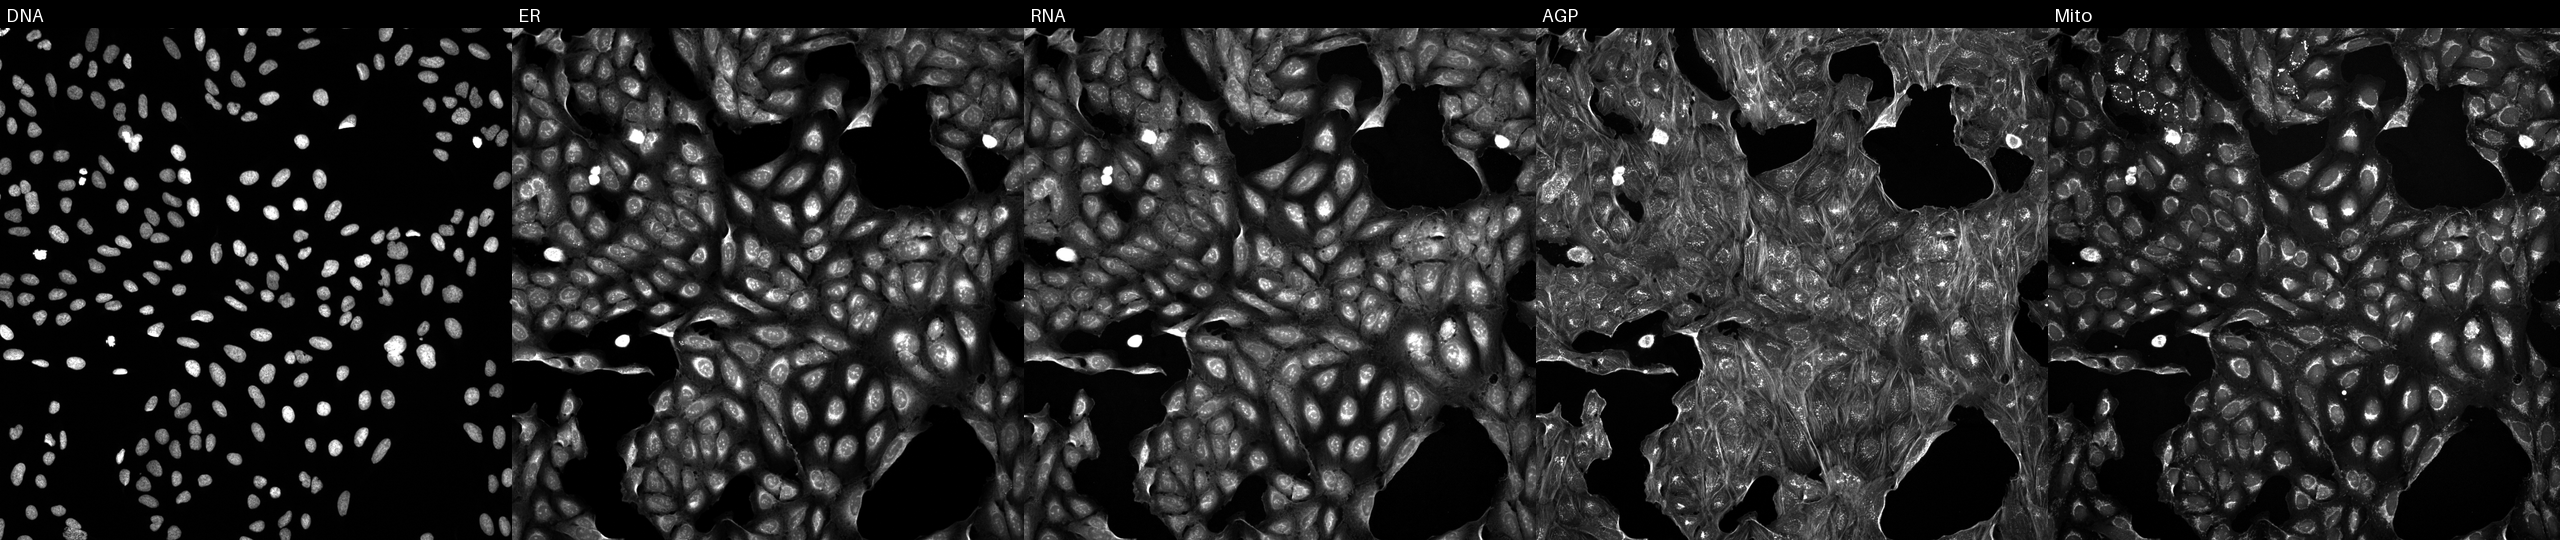
Five-channel Cell Painting image of U2OS cells exposed to a small-molecule compound (InChIKey PFHDWRIVDDIFRP-UHFFFAOYSA-N) (JUMP id JCP2022_068238). Channels (left→right): DNA, ER, RNA, AGP, and Mito.